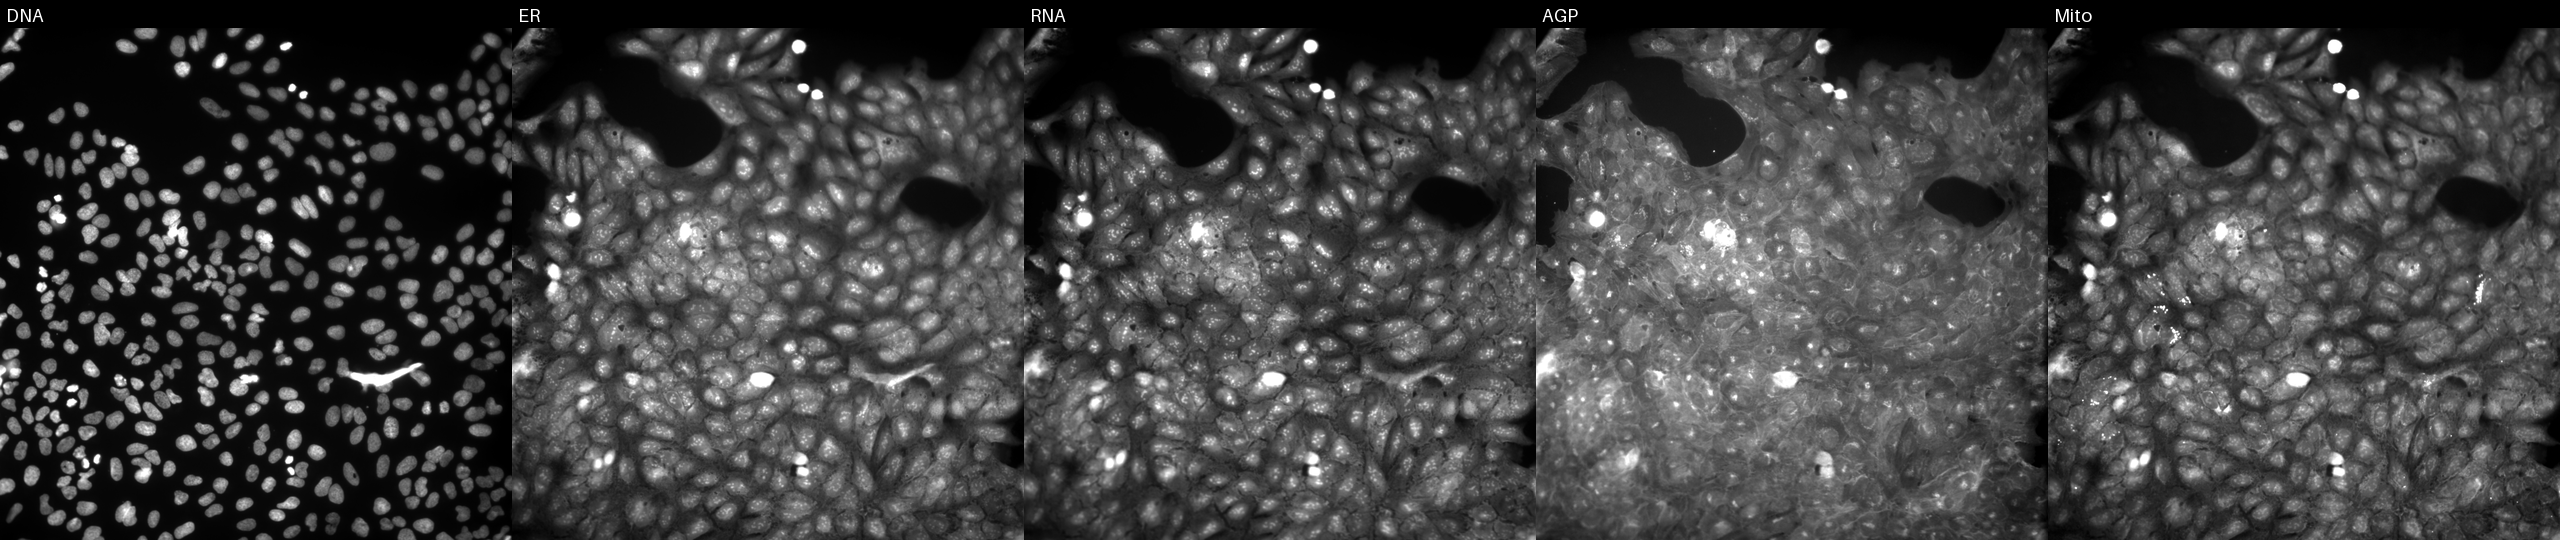
JUMP Cell Painting — COMPOUND plate. U2OS cells exposed to a small-molecule compound. Channels (left→right): DNA (nuclei); ER (endoplasmic reticulum); RNA (nucleoli and cytoplasmic RNA); AGP (actin cytoskeleton, Golgi, and plasma membrane); Mito (mitochondria).